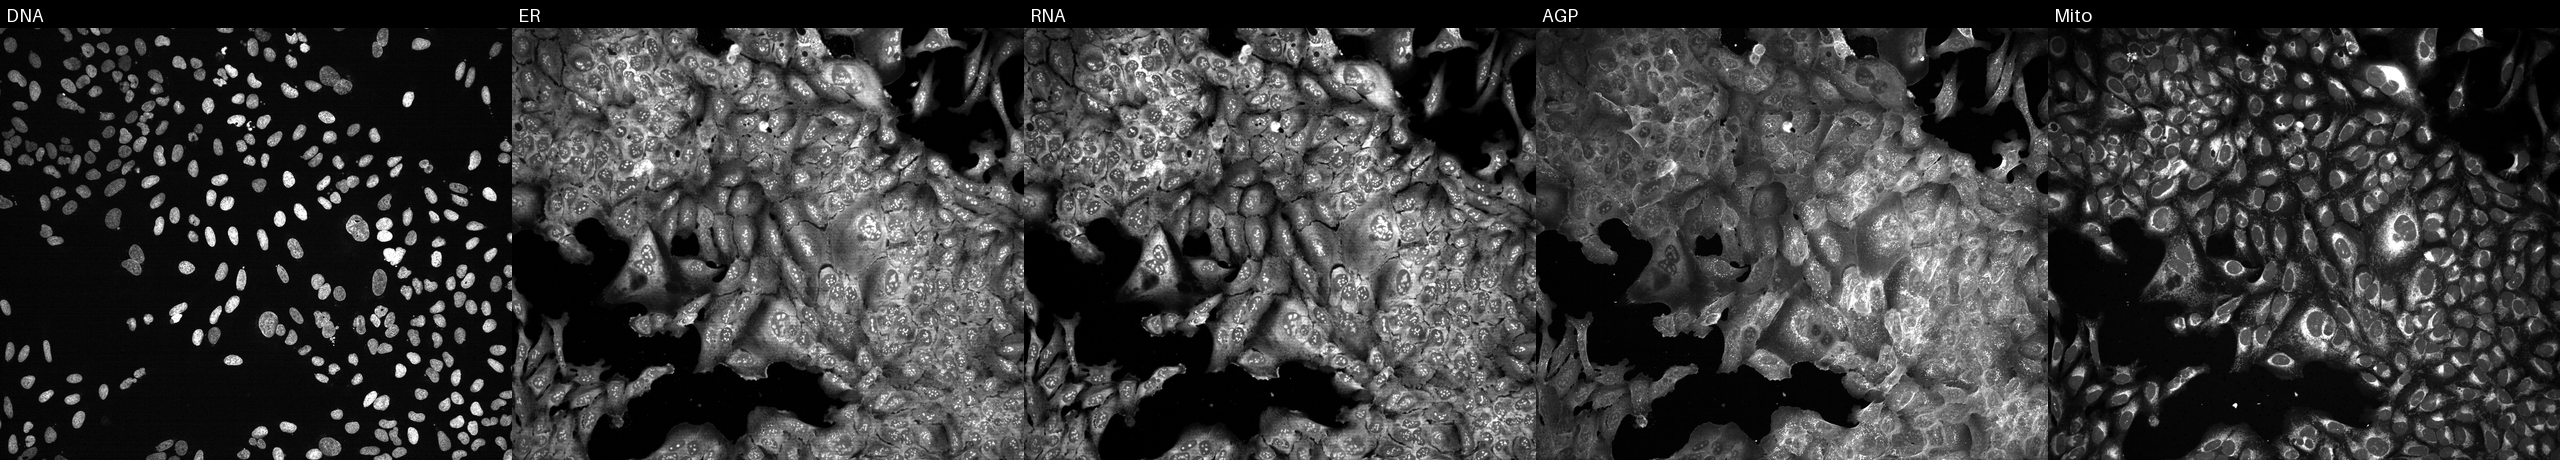
Panels show, left to right, DNA (nuclei); ER (endoplasmic reticulum); RNA (nucleoli and cytoplasmic RNA); AGP (actin cytoskeleton, Golgi, and plasma membrane); Mito (mitochondria). U2OS osteosarcoma cells CRISPR-edited to disrupt ABHD12B (JUMP id JCP2022_800067). Cell Painting assay, JUMP-CP dataset. Source 13, plate CP-CC9-R6-19, well E08.